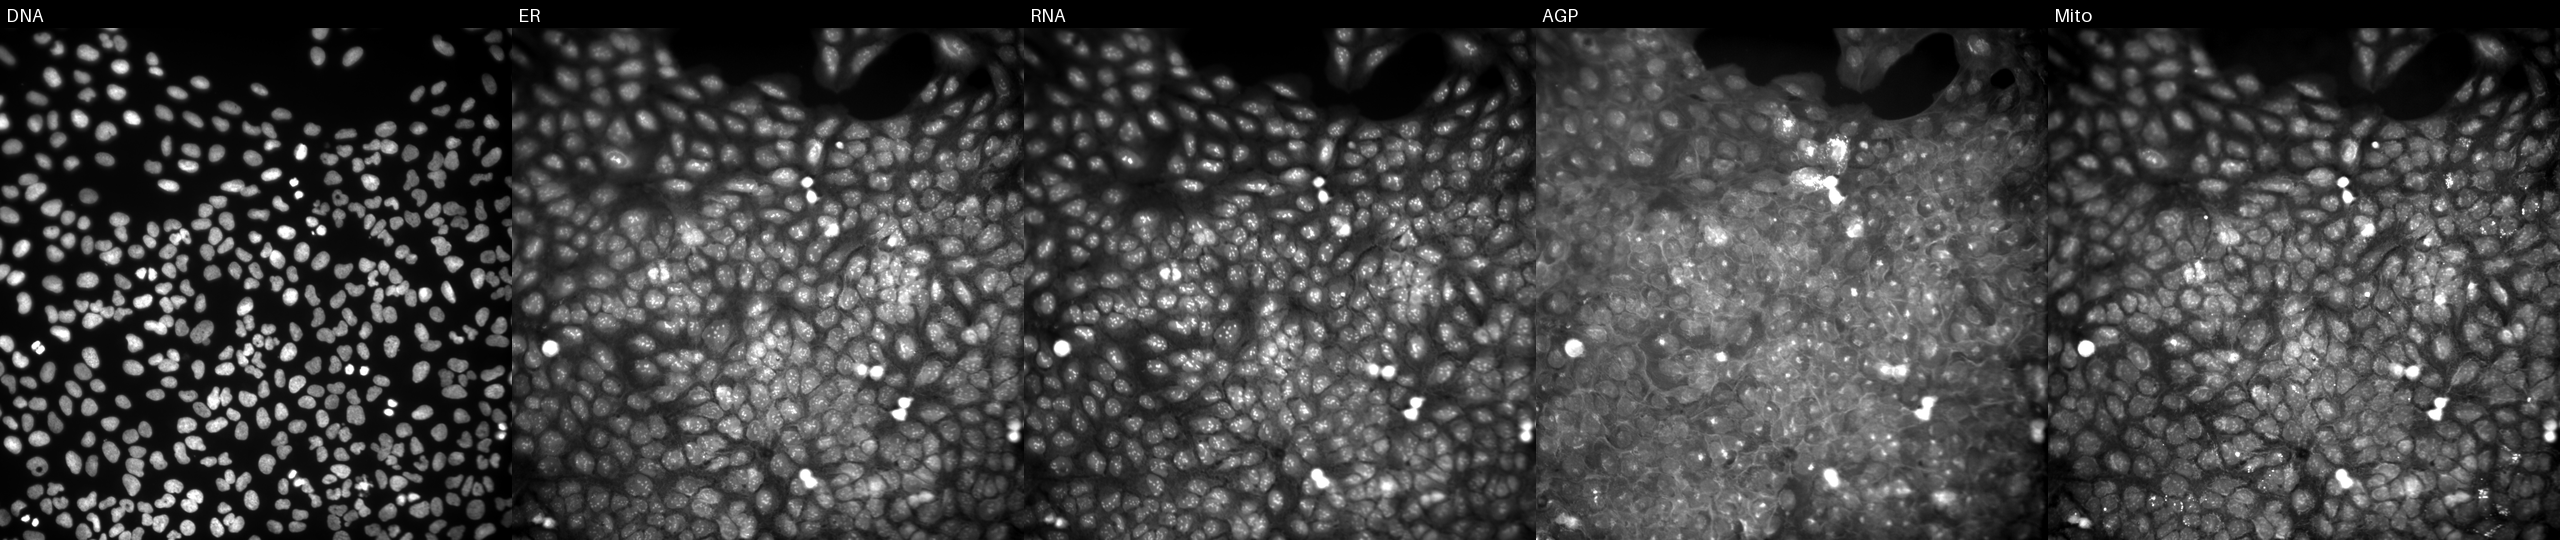
U2OS cells, Cell Painting assay, exposed to a small-molecule compound (JUMP id JCP2022_020290). The five panels, left to right, show DNA (nuclei); ER (endoplasmic reticulum); RNA (nucleoli and cytoplasmic RNA); AGP (actin cytoskeleton, Golgi, and plasma membrane); Mito (mitochondria). Each panel is percentile-stretched 16-bit fluorescence.